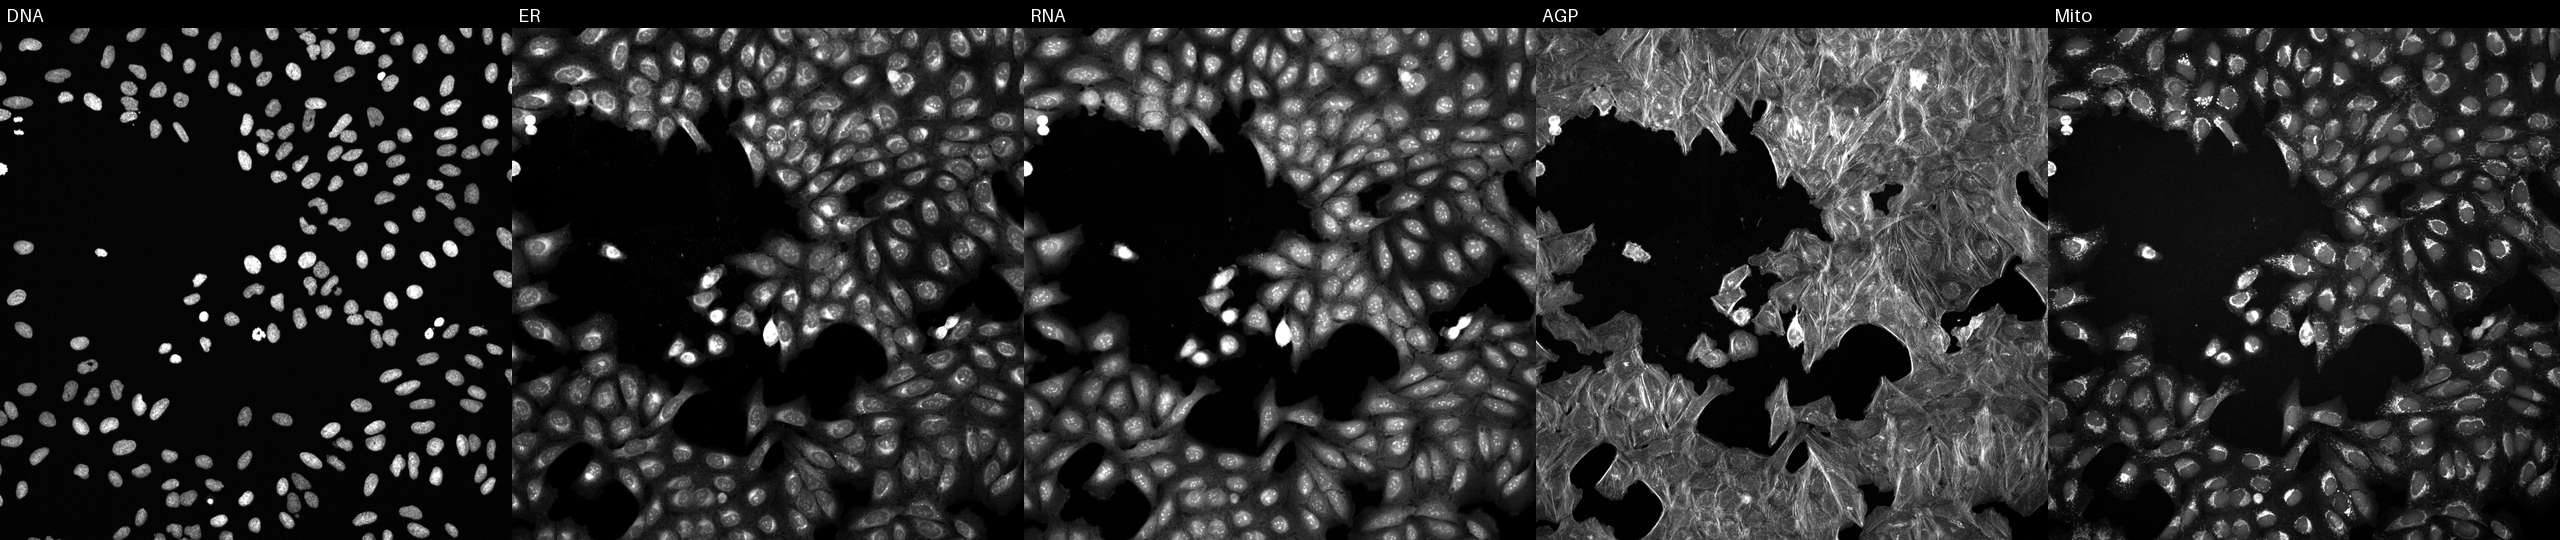
This image strip shows the five Cell Painting channels for a single field of U2OS cells exposed to a small-molecule compound. From left to right: DNA, ER, RNA, AGP, and Mito. Source 6, plate 110000293081, well P17.